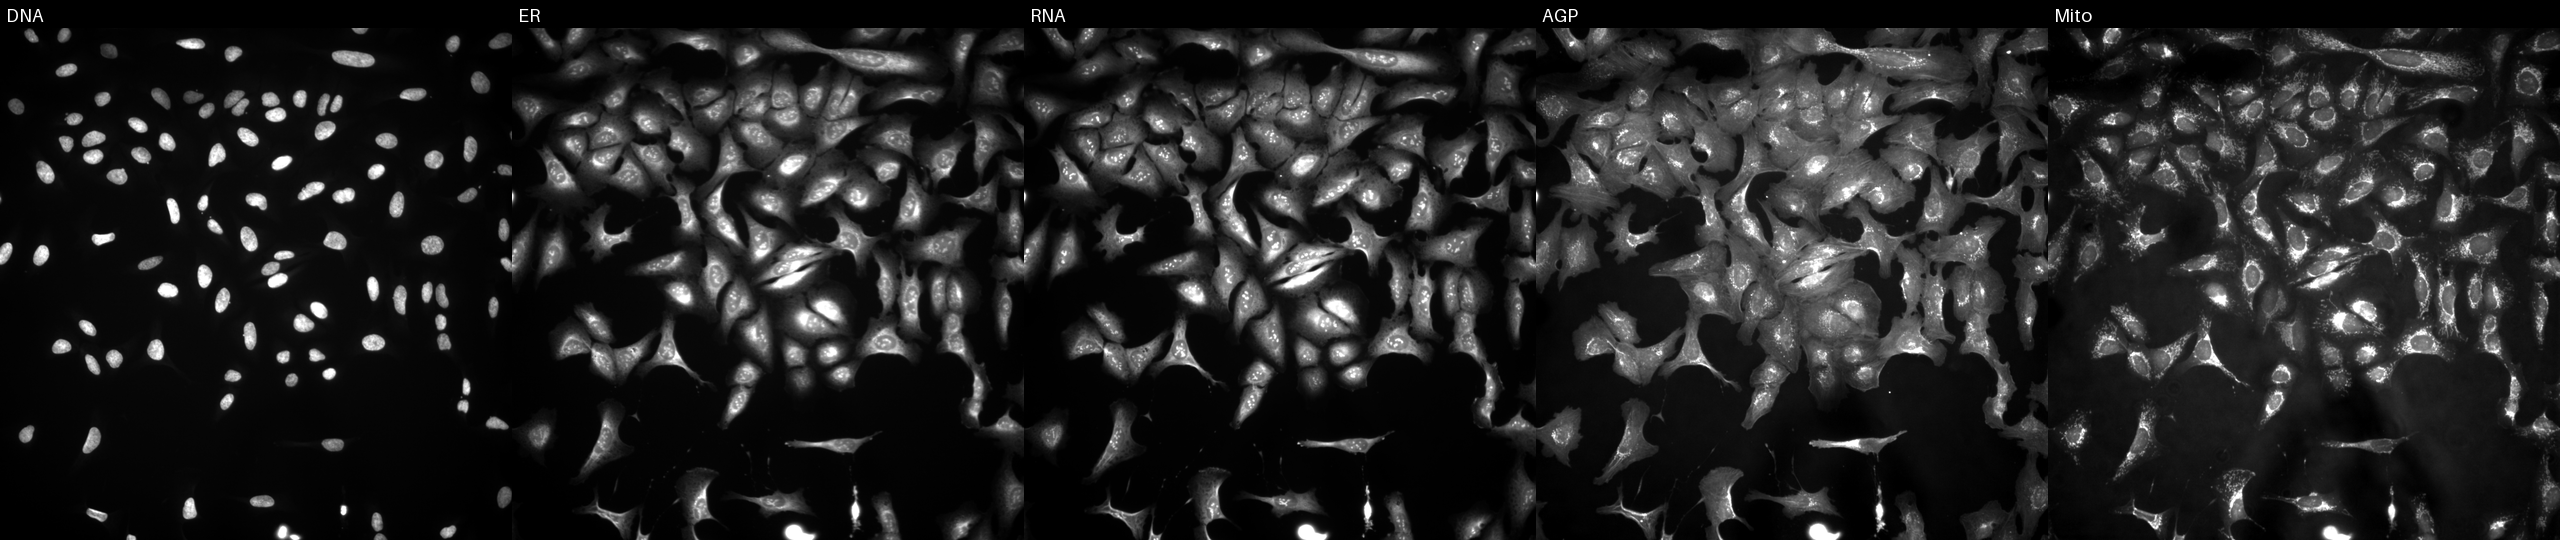
High-content fluorescence microscopy (Cell Painting). Cell line: U2OS. Perturbation: with CAPN11 overexpressed (ORF). Channels (left→right): DNA (nuclei); ER (endoplasmic reticulum); RNA (nucleoli and cytoplasmic RNA); AGP (actin cytoskeleton, Golgi, and plasma membrane); Mito (mitochondria).